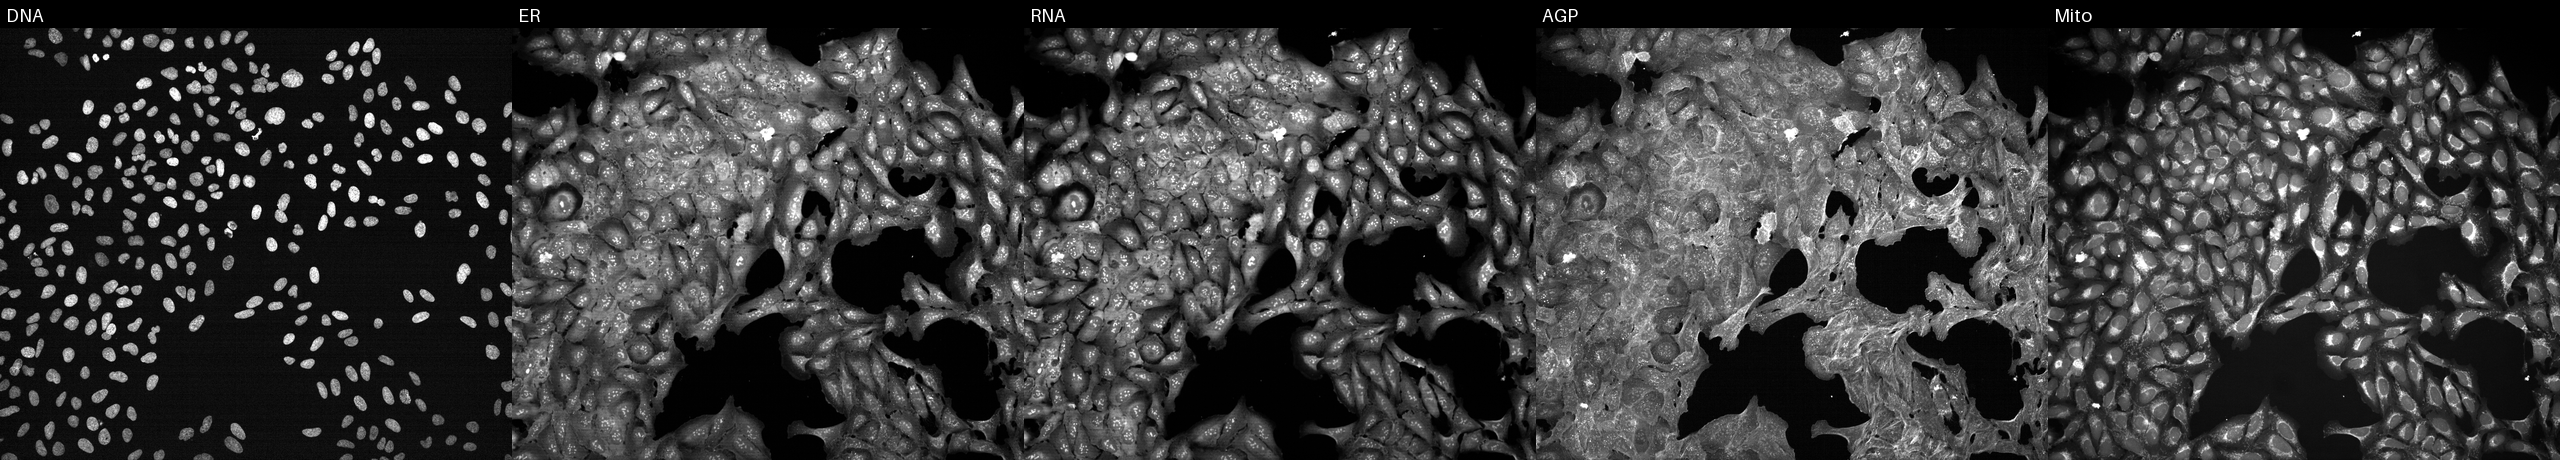
Five-channel Cell Painting image of U2OS cells treated with a small-molecule compound (JUMP id JCP2022_087562). The five panels, left to right, show DNA (nuclei); ER (endoplasmic reticulum); RNA (nucleoli and cytoplasmic RNA); AGP (actin cytoskeleton, Golgi, and plasma membrane); Mito (mitochondria).